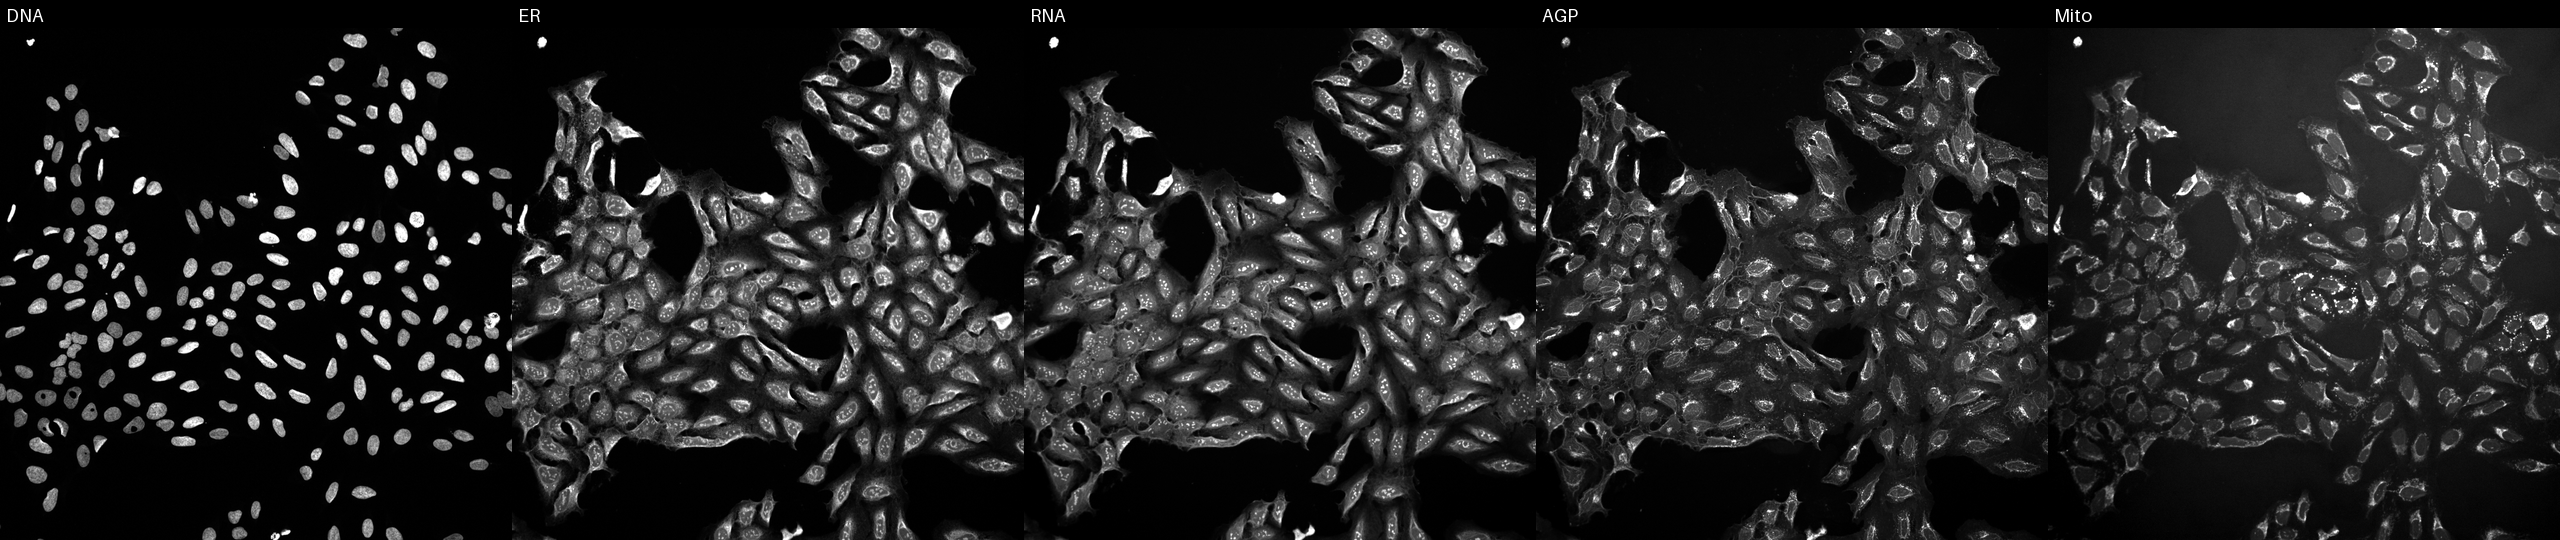
U2OS cells, Cell Painting assay, perturbed with a small-molecule compound (InChIKey CEUORZQYGODEFX-UHFFFAOYSA-N) (JUMP id JCP2022_010654). The five panels, left to right, show DNA, ER, RNA, AGP, and Mito. Each panel is percentile-stretched 16-bit fluorescence.